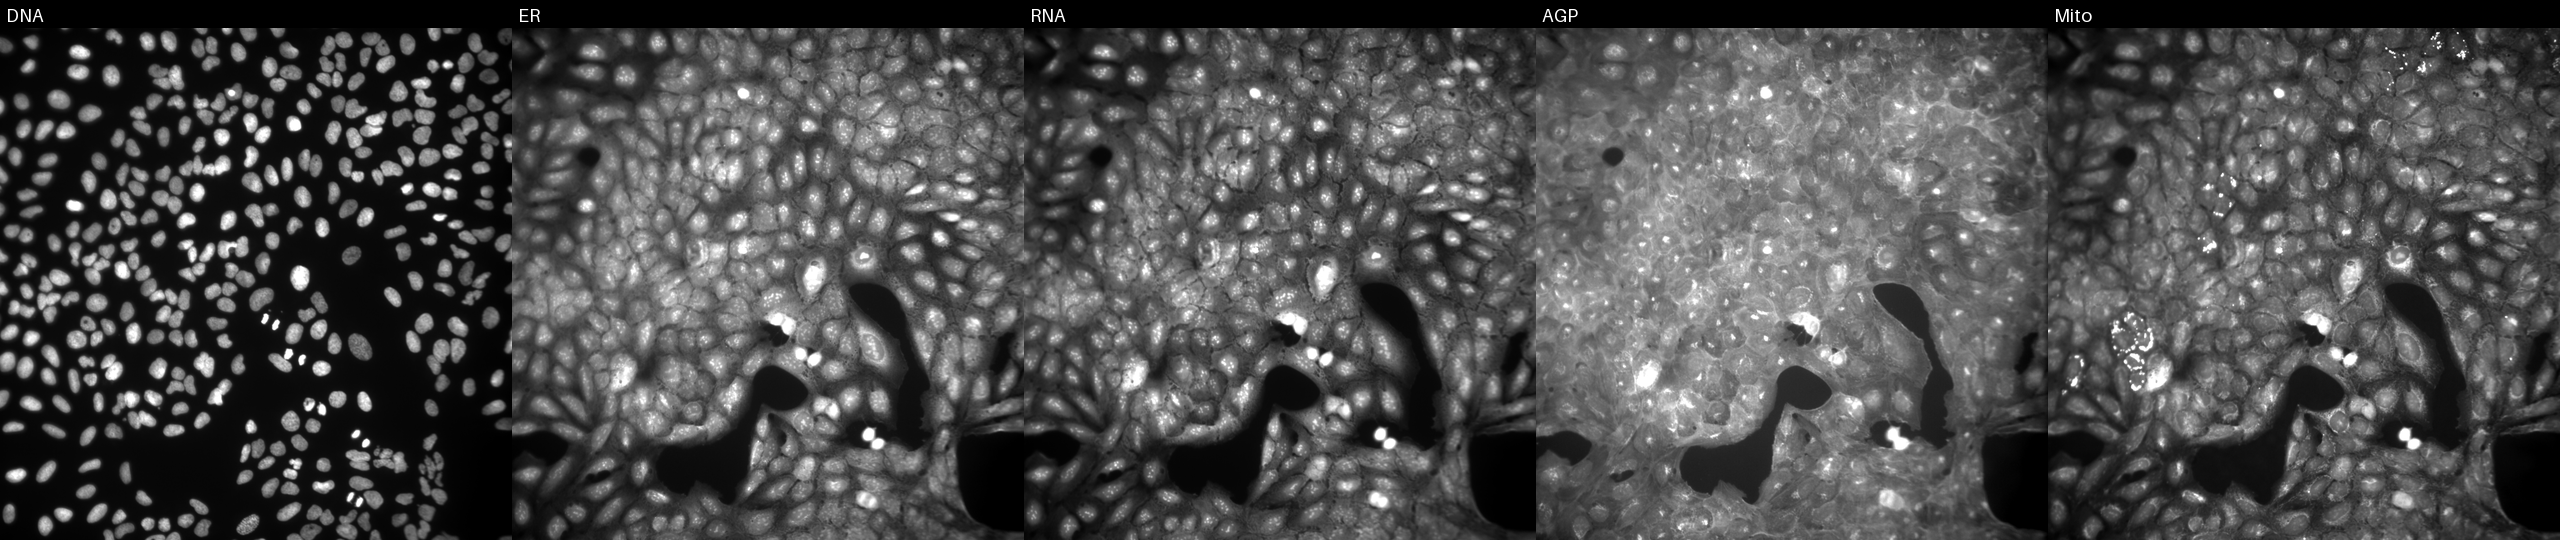
Panels show, left to right, DNA, ER, RNA, AGP, and Mito. U2OS osteosarcoma cells exposed to DMSO alone as a negative control (JUMP id JCP2022_033924). Cell Painting assay, JUMP-CP dataset.